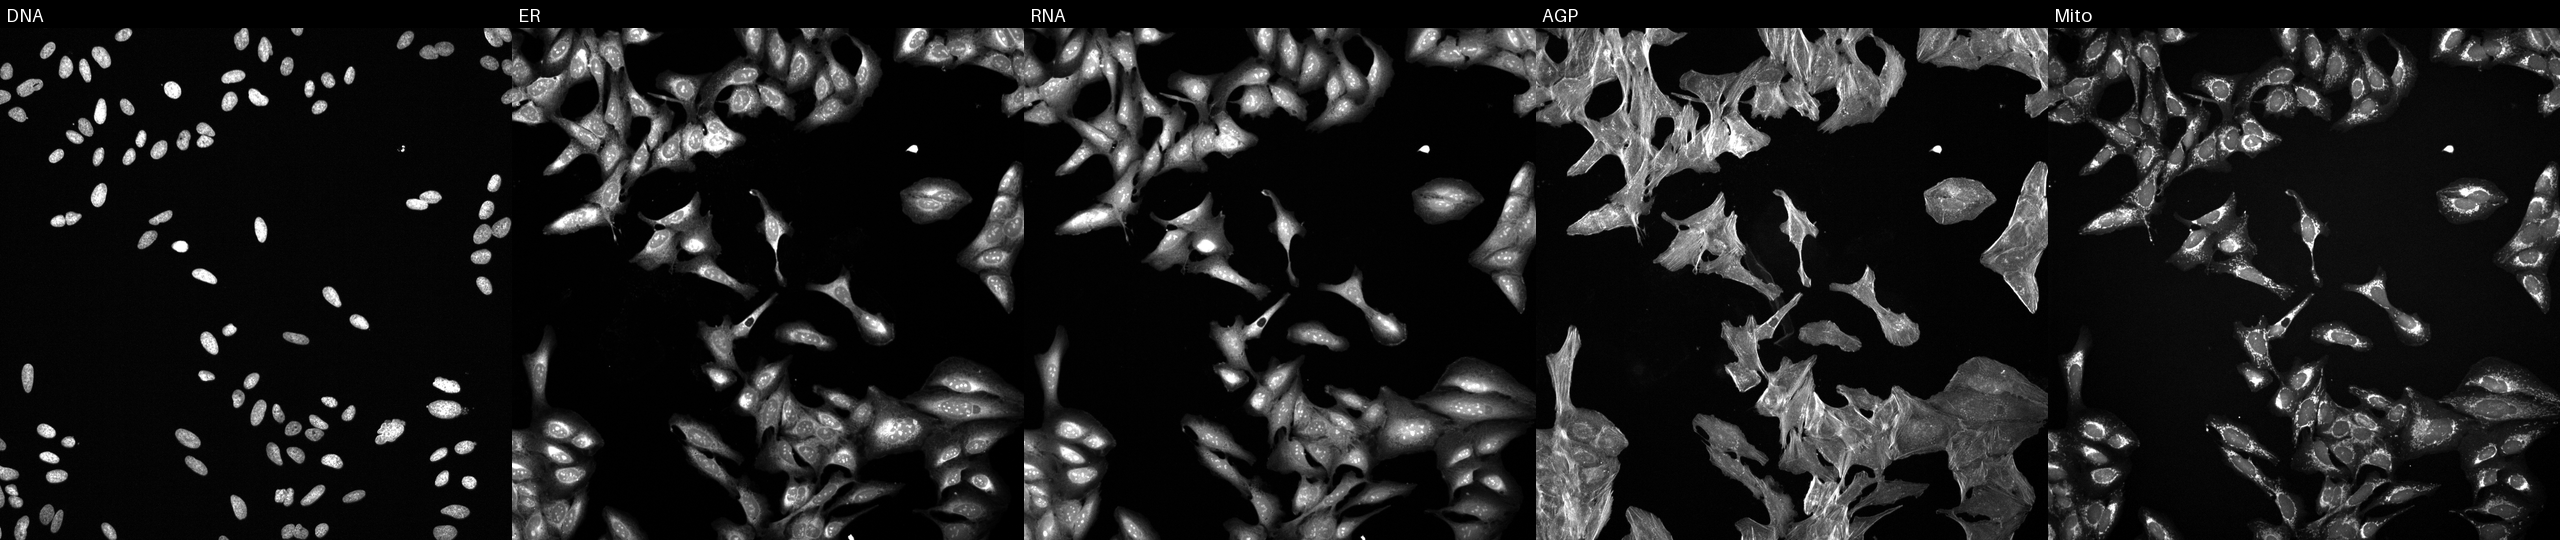
U2OS cells, Cell Painting assay, treated with a small-molecule compound (InChIKey WYWHKKSPHMUBEB-UHFFFAOYSA-N) (JUMP id JCP2022_102083). From left to right: Hoechst 33342, concanavalin A, SYTO 14, phalloidin and WGA, MitoTracker. Each panel is percentile-stretched 16-bit fluorescence. Source 6, plate 110000294901, well H15.